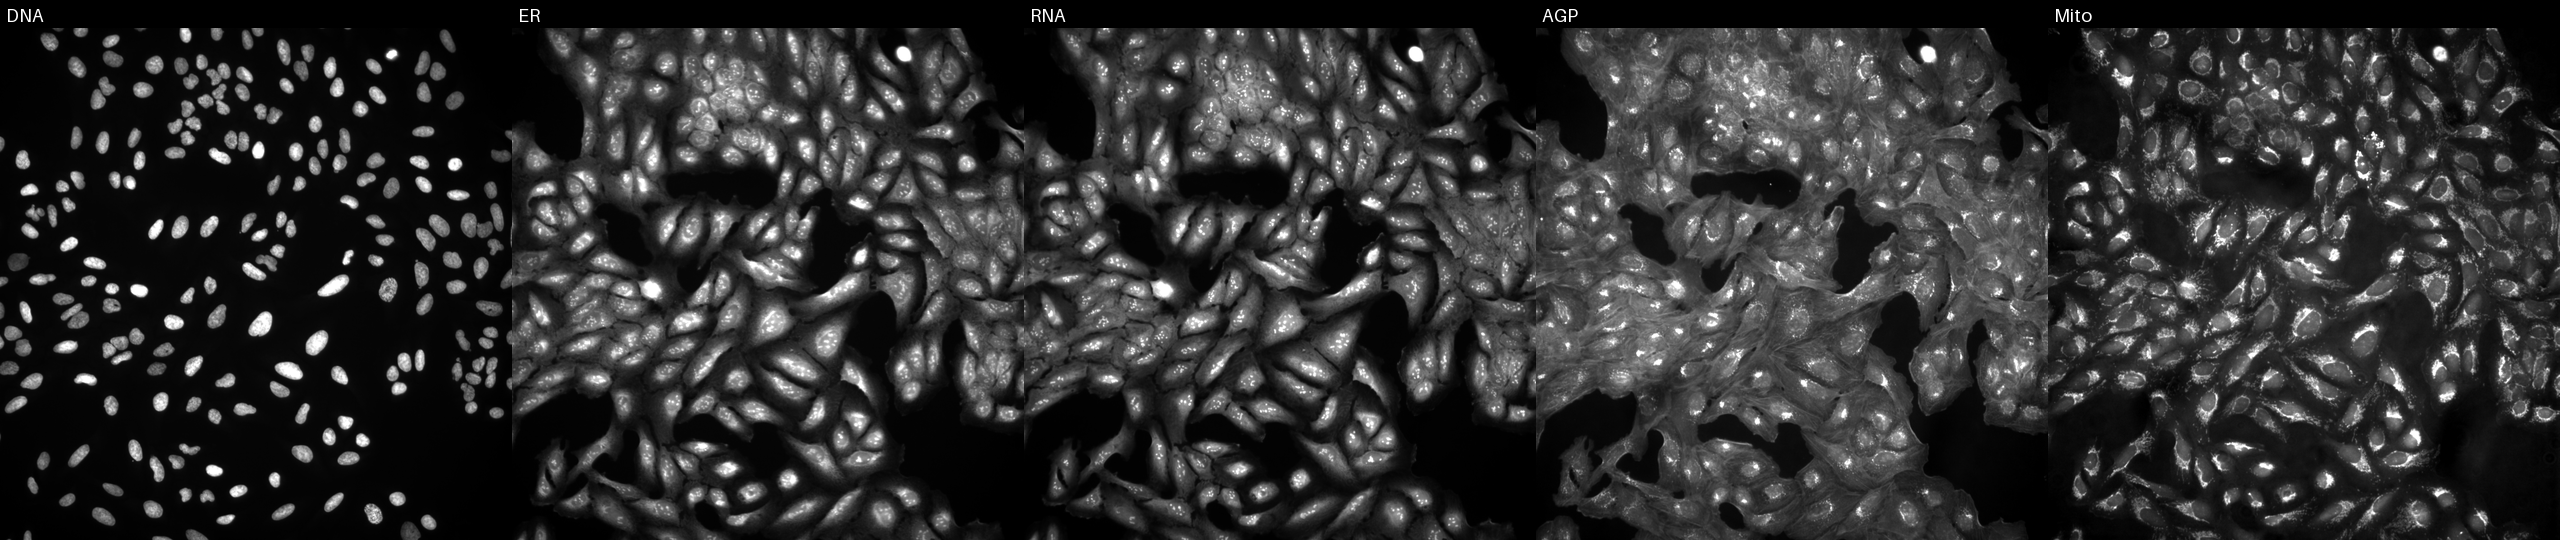
High-content fluorescence microscopy (Cell Painting). Cell line: U2OS. Perturbation: untreated (empty-well control) (JUMP id JCP2022_999999). Panels show, left to right, Hoechst 33342, concanavalin A, SYTO 14, phalloidin and WGA, MitoTracker. Source 4, plate BR00123946, well H10.